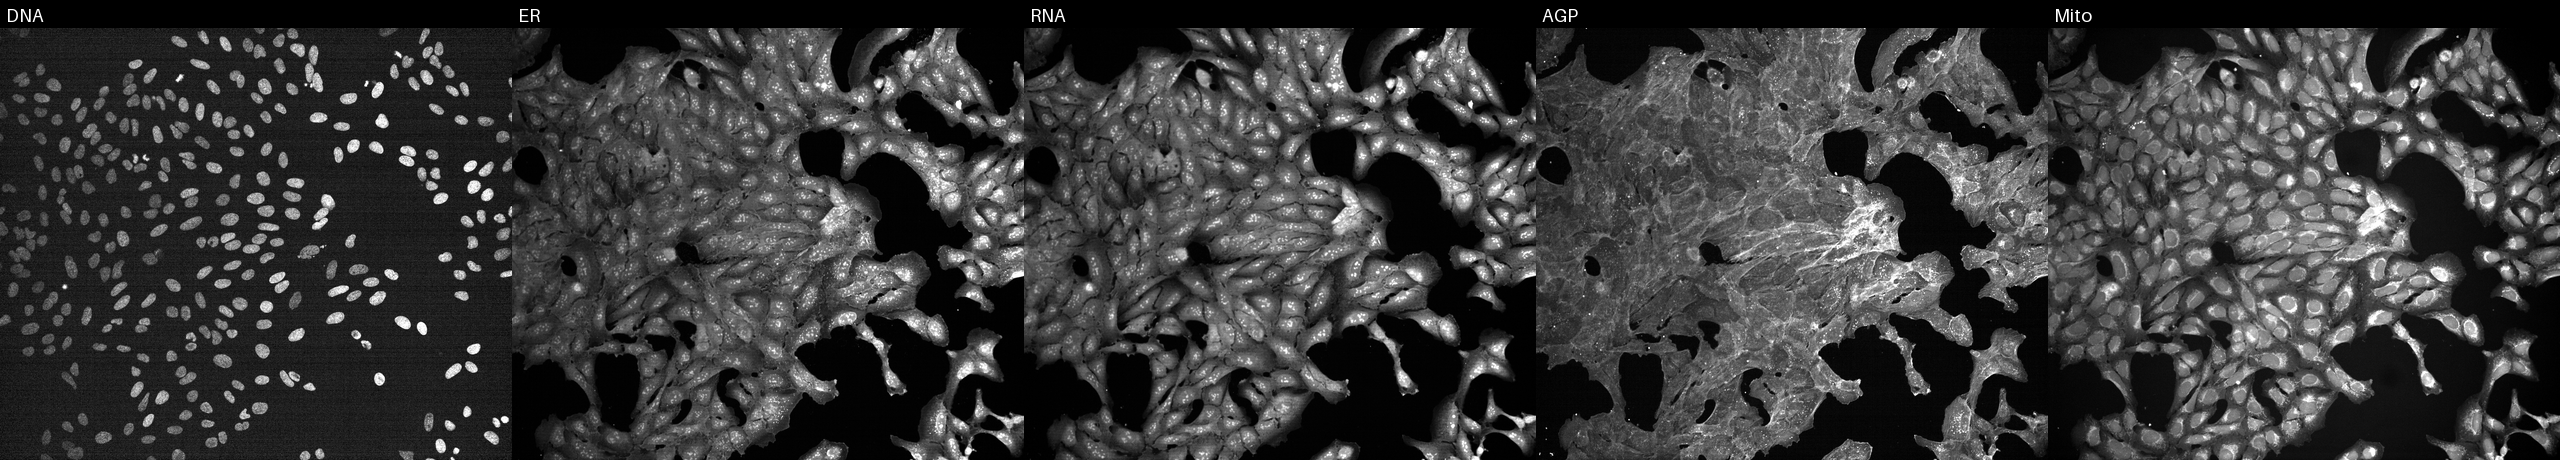
Panels show, left to right, DNA (nuclei); ER (endoplasmic reticulum); RNA (nucleoli and cytoplasmic RNA); AGP (actin cytoskeleton, Golgi, and plasma membrane); Mito (mitochondria). U2OS osteosarcoma cells exposed to a small-molecule compound [SMILES: O=C(NCCO)c1cccc(-c2cc(=Nc3ccc(OC(F)(F)F)cc3)[nH]cn2)c1] (JUMP id JCP2022_035296). Cell Painting assay, JUMP-CP dataset.